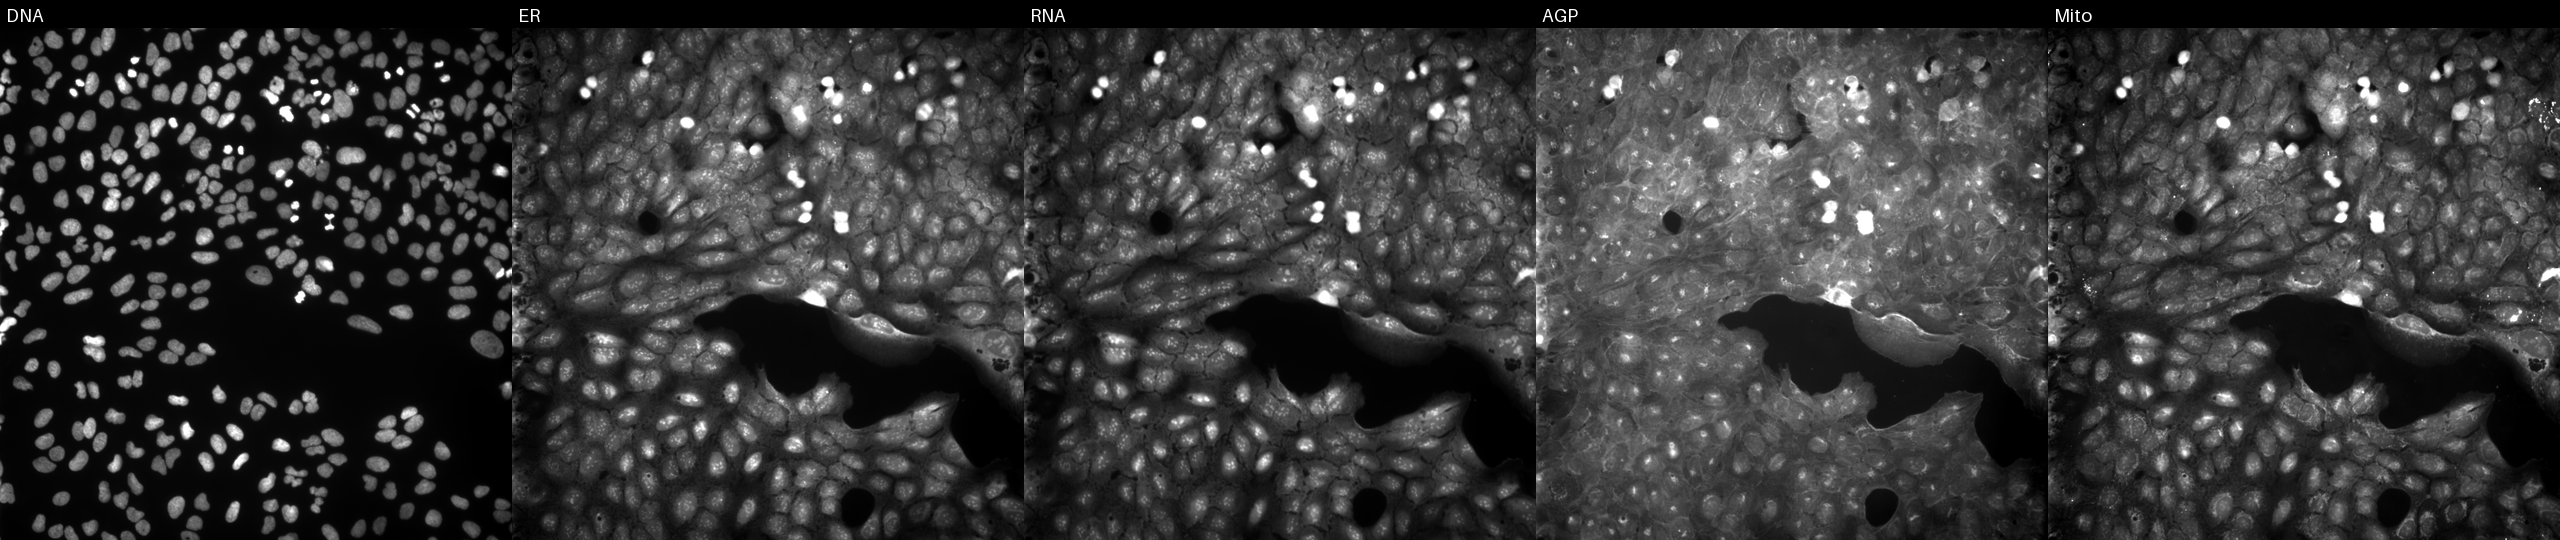
This image strip shows the five Cell Painting channels for a single field of U2OS cells treated with DMSO vehicle only (negative control). The five panels, left to right, show DNA, ER, RNA, AGP, and Mito.